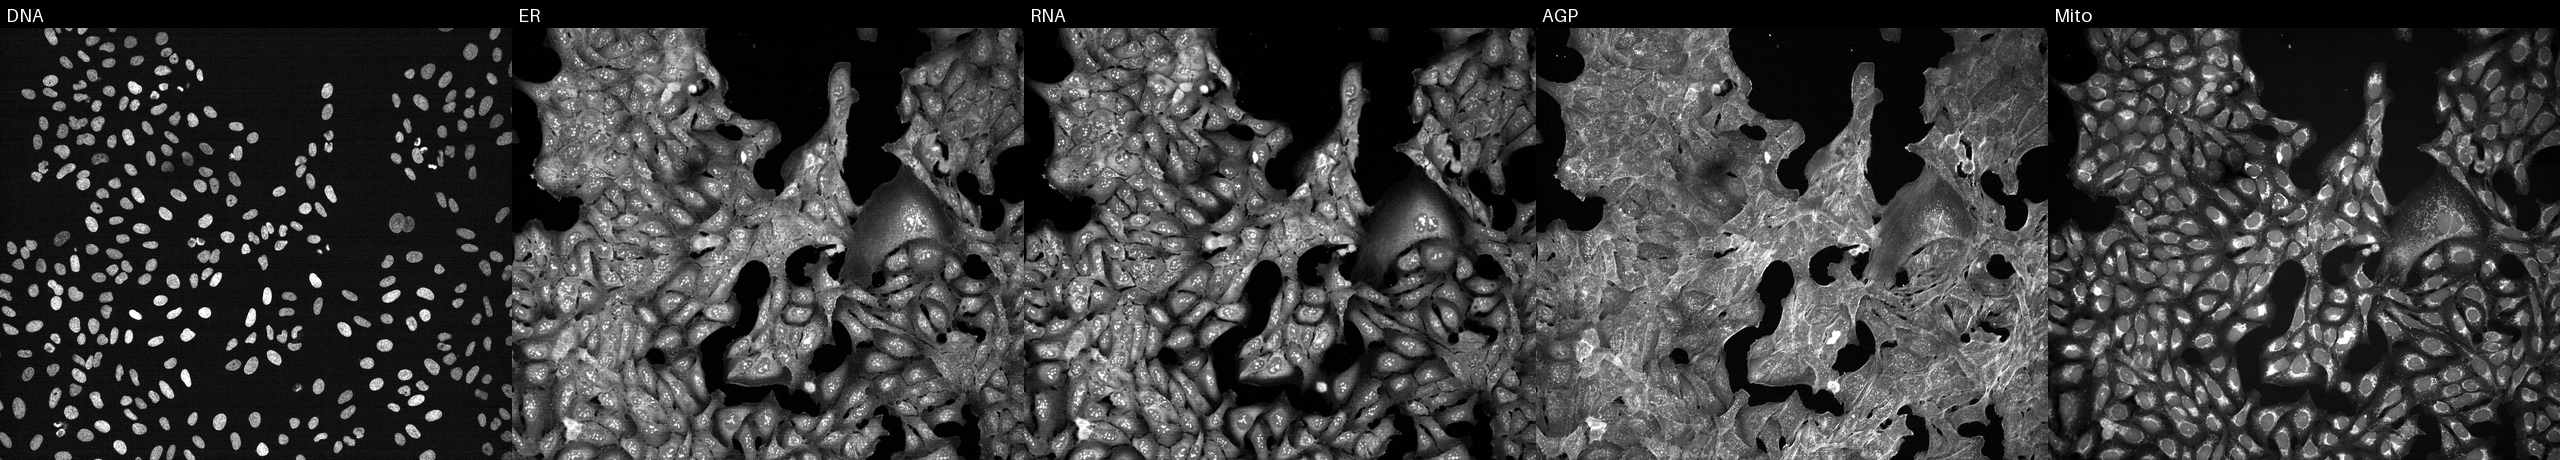
Channels (left→right): Hoechst 33342, concanavalin A, SYTO 14, phalloidin and WGA, MitoTracker. U2OS osteosarcoma cells exposed to a small-molecule compound (InChIKey XQYASZNUFDVMFH-UHFFFAOYSA-N) [SMILES: CC1CN(Cc2ccc(F)cc2)CCN1C(=O)COc1ccc(Cl)cc1NC(N)=O] (JUMP id JCP2022_105456). Cell Painting assay, JUMP-CP dataset.